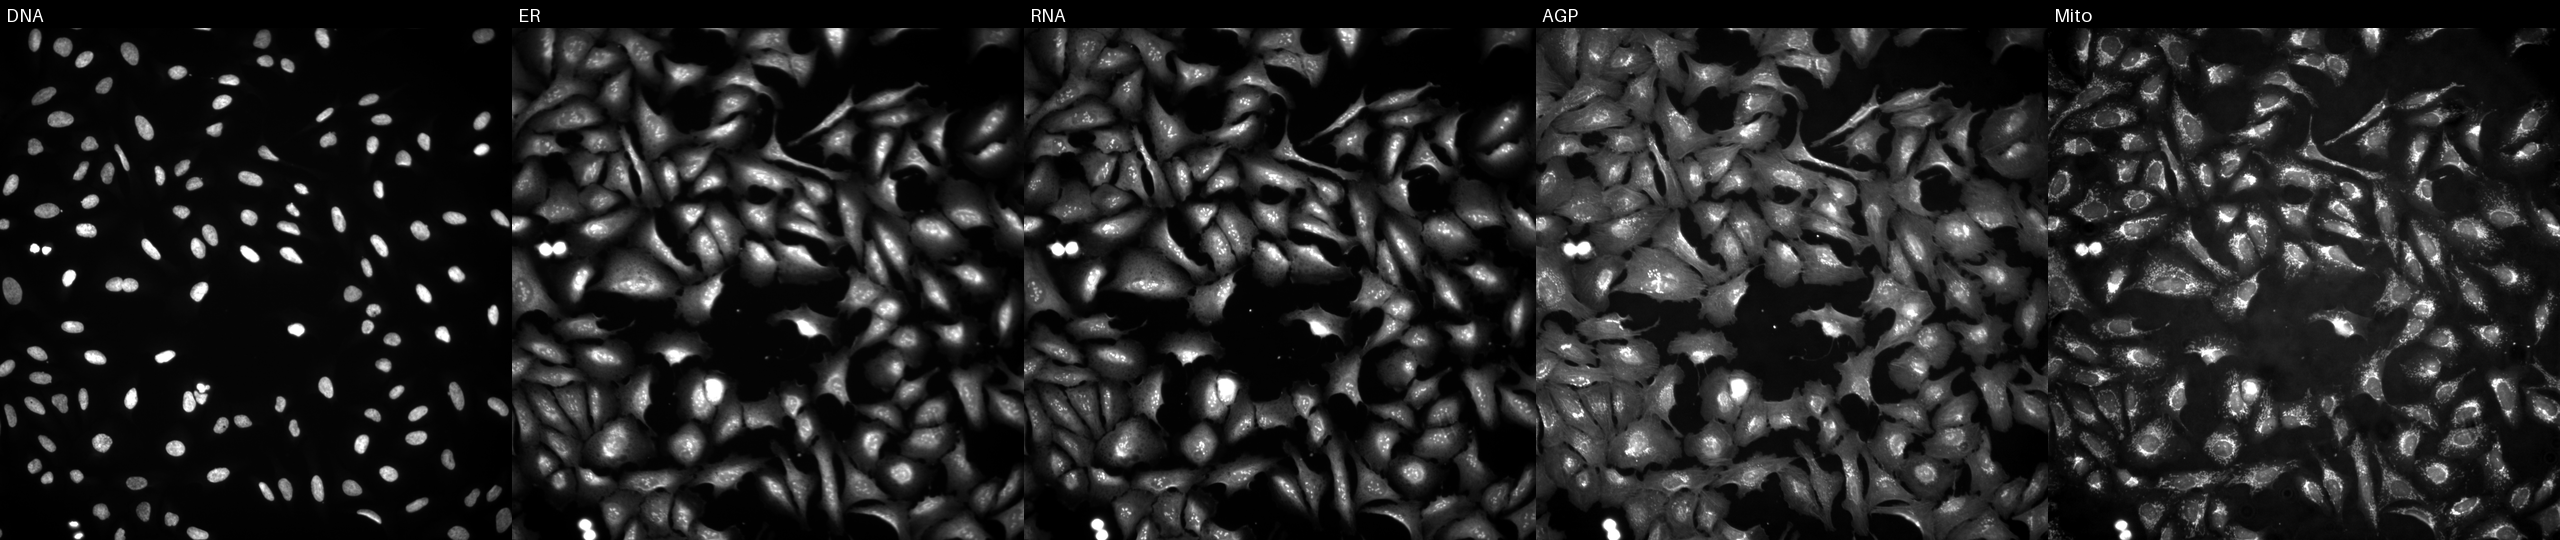
JUMP Cell Painting — ORF plate. U2OS cells overexpressing DOCK10 via ORF transduction. Channels (left→right): DNA, ER, RNA, AGP, and Mito.